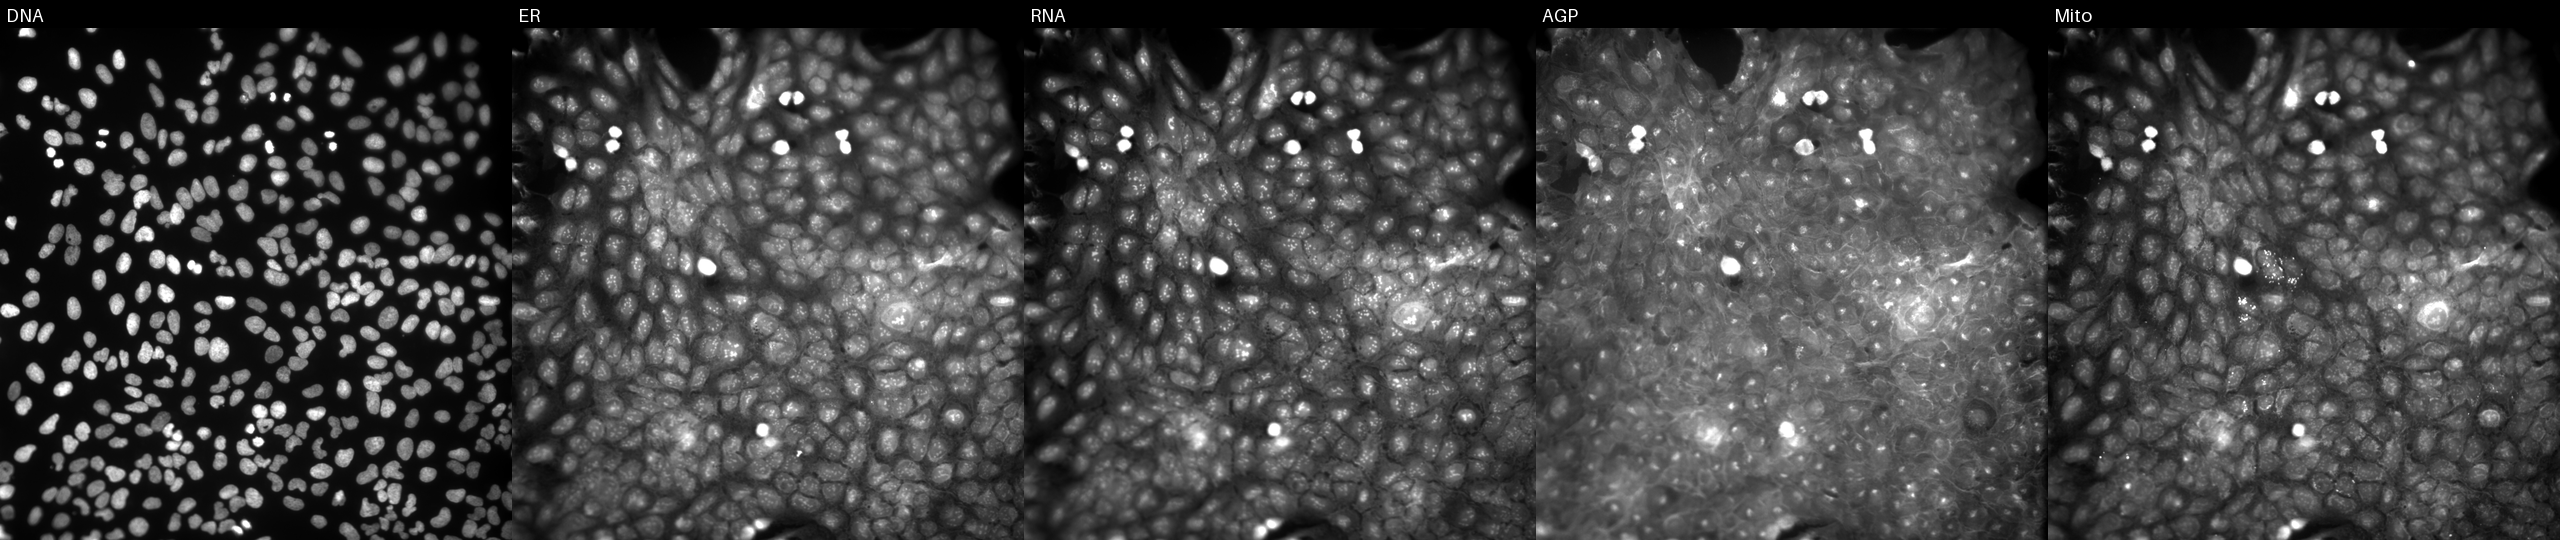
High-content fluorescence microscopy (Cell Painting). Cell line: U2OS. Perturbation: perturbed with a small-molecule compound (InChIKey DTIXPBJNKWKBPD-UHFFFAOYSA-N). Panels show, left to right, DNA, ER, RNA, AGP, and Mito.